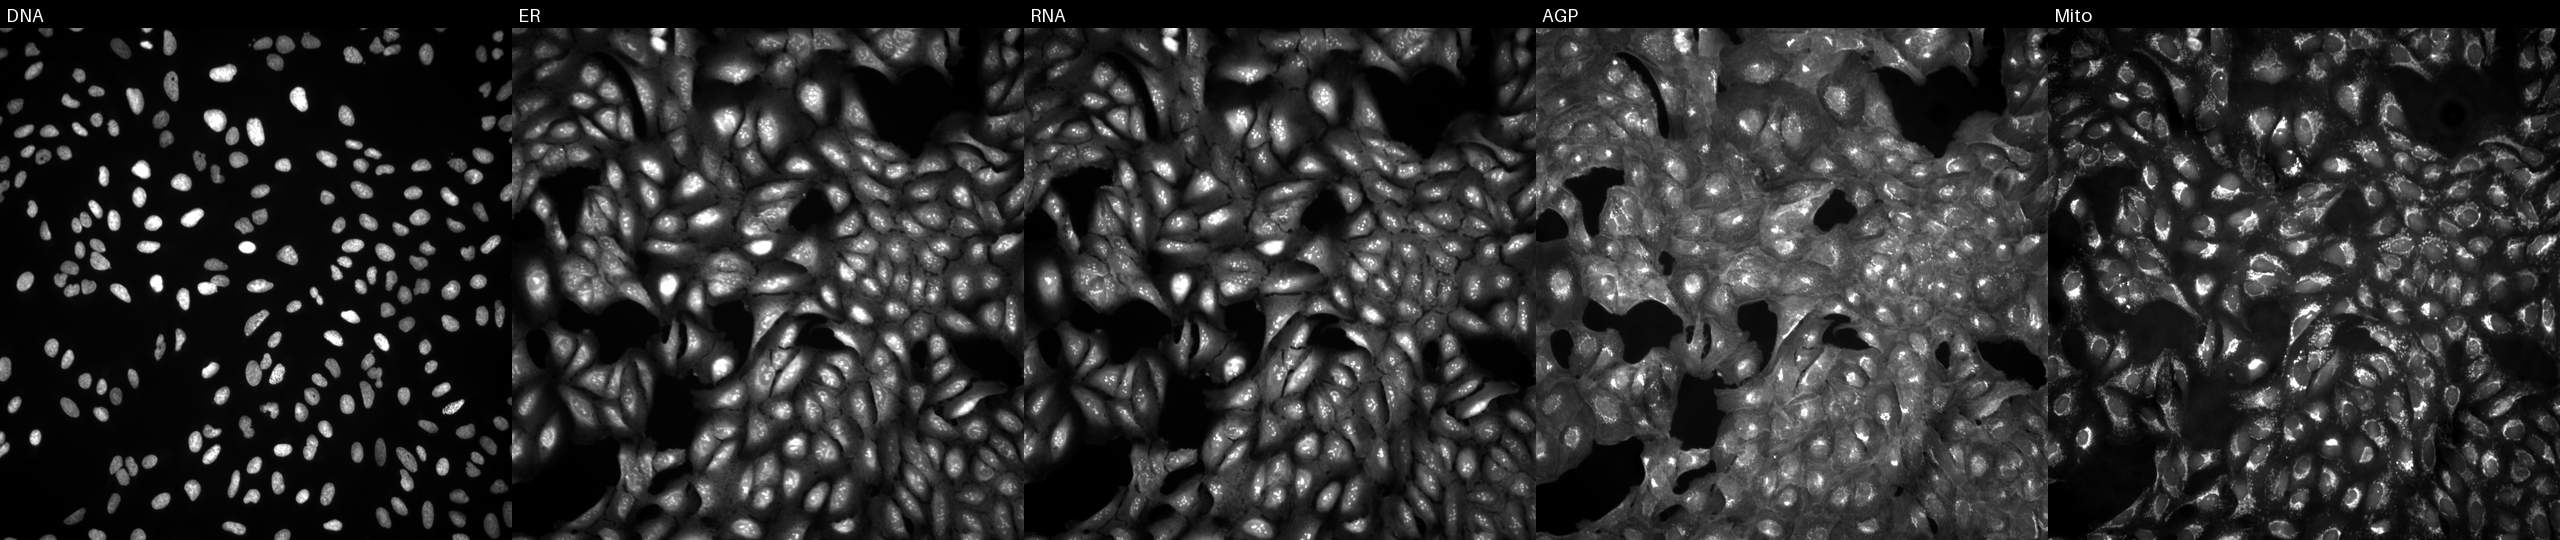
High-content fluorescence microscopy (Cell Painting). Cell line: U2OS. Perturbation: untreated (empty-well control) (JUMP id JCP2022_999999). The five panels, left to right, show DNA, ER, RNA, AGP, and Mito.